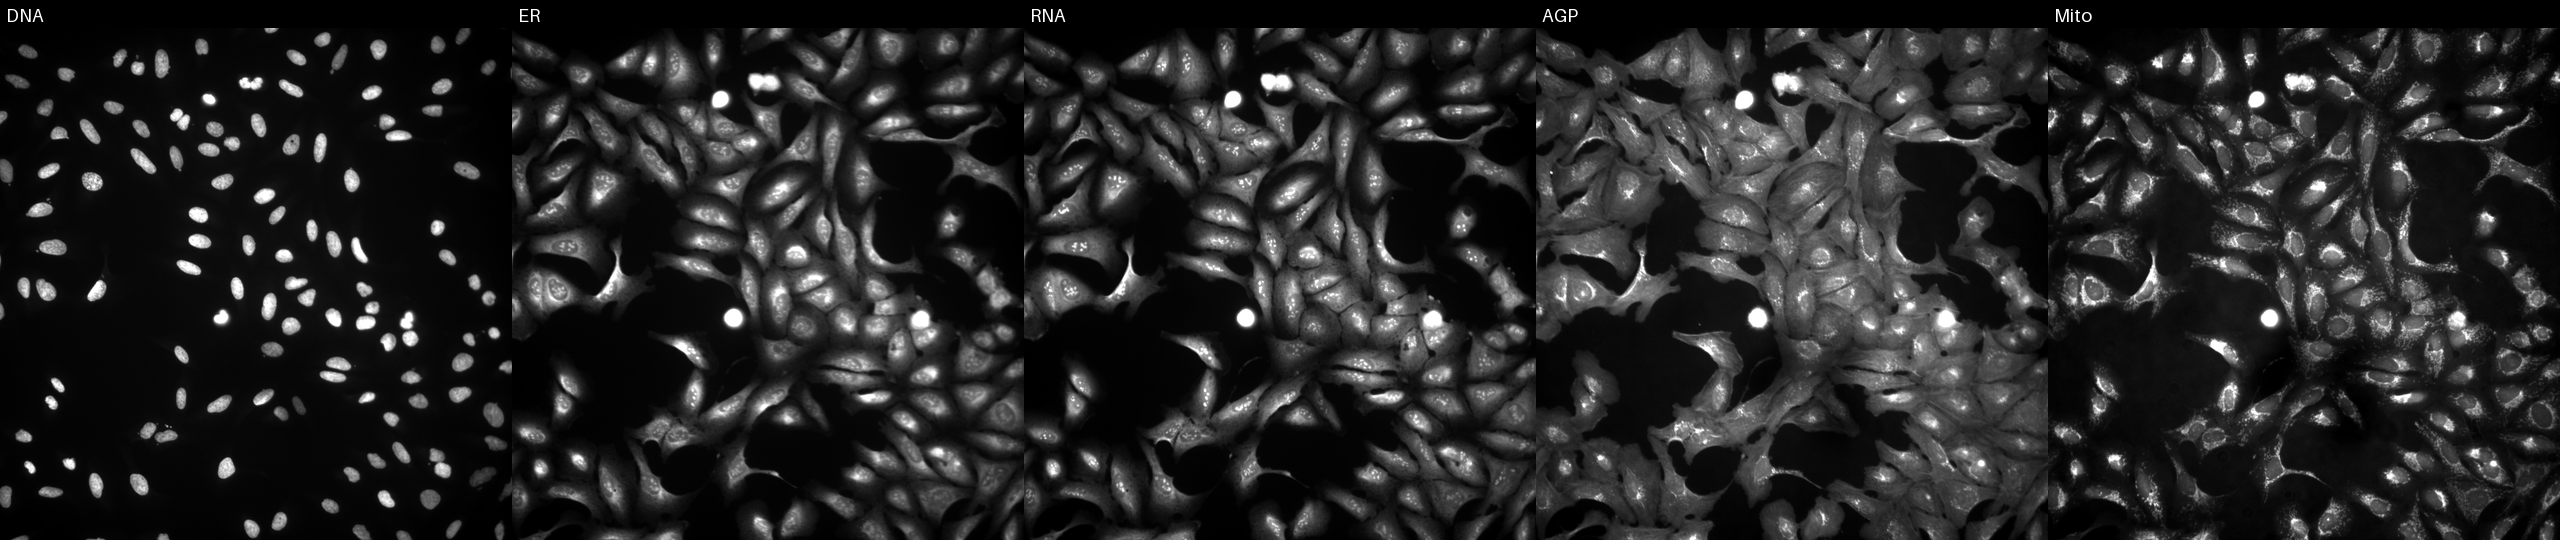
This image strip shows the five Cell Painting channels for a single field of U2OS cells with GLYATL2 overexpressed (ORF). Panels show, left to right, DNA, ER, RNA, AGP, and Mito. Source 4, plate BR00124790, well L19.